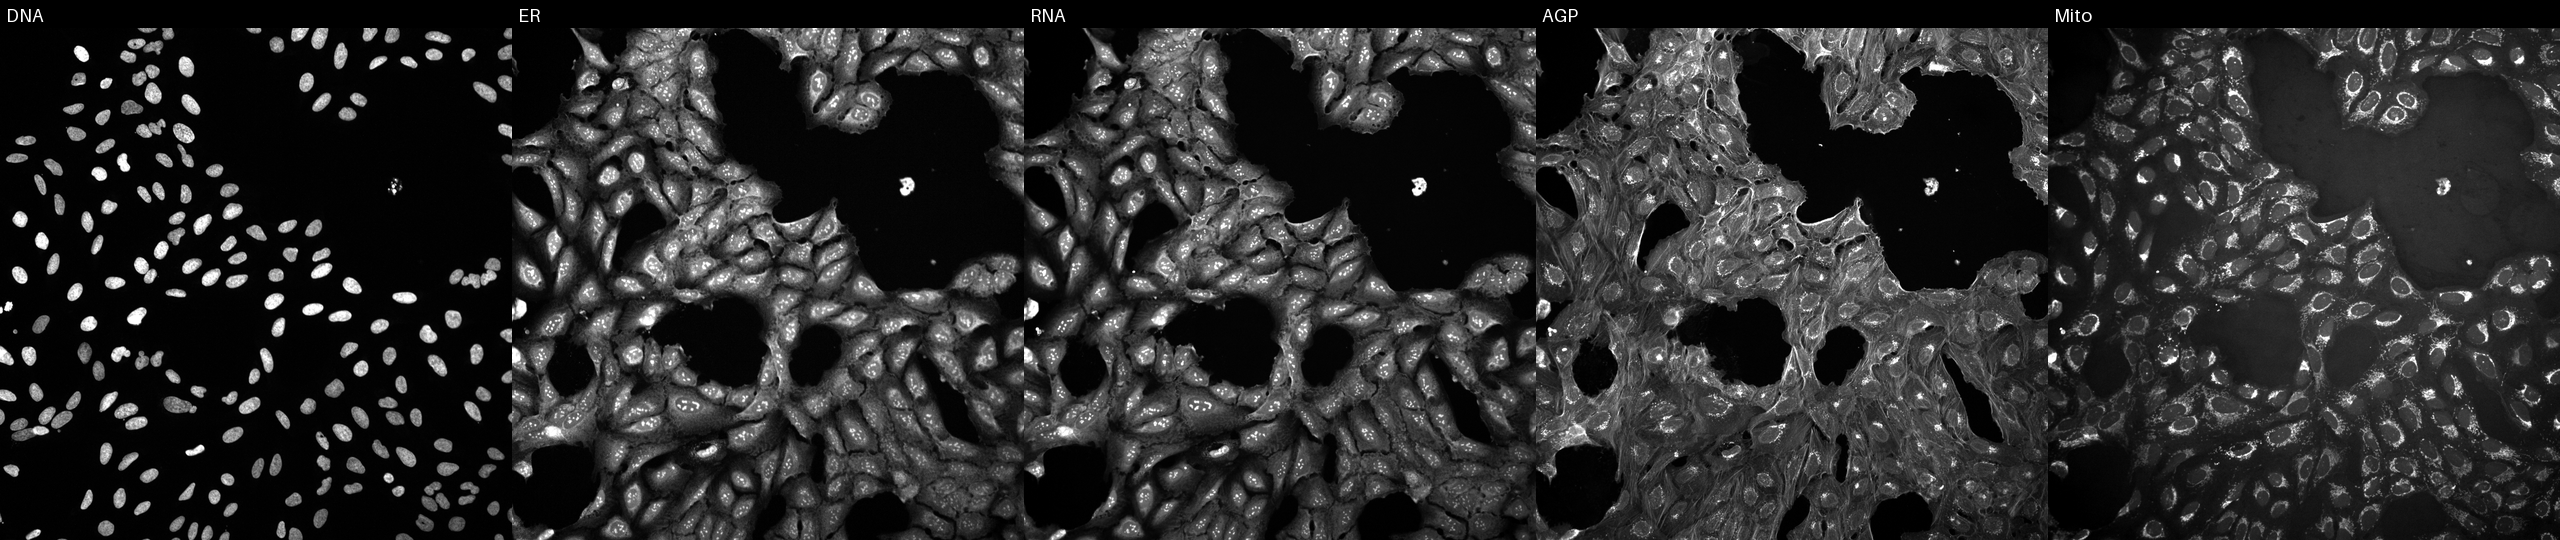
JUMP Cell Painting — COMPOUND plate. U2OS cells in an empty control well (no perturbation). Panels show, left to right, Hoechst 33342, concanavalin A, SYTO 14, phalloidin and WGA, MitoTracker.